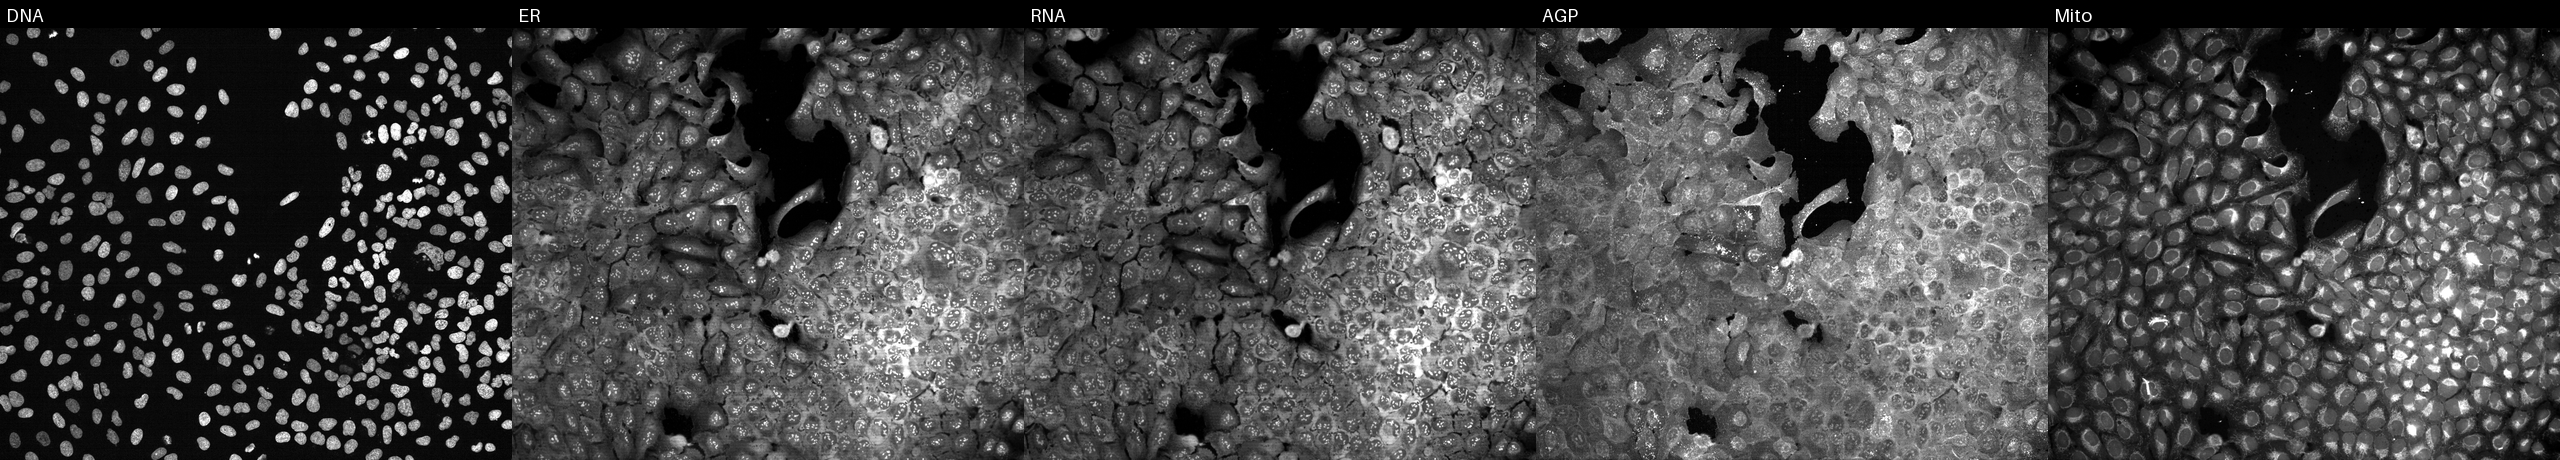
From left to right: DNA, ER, RNA, AGP, and Mito. U2OS osteosarcoma cells CRISPR-edited to disrupt SPTLC3 (JUMP id JCP2022_806757). Cell Painting assay, JUMP-CP dataset.